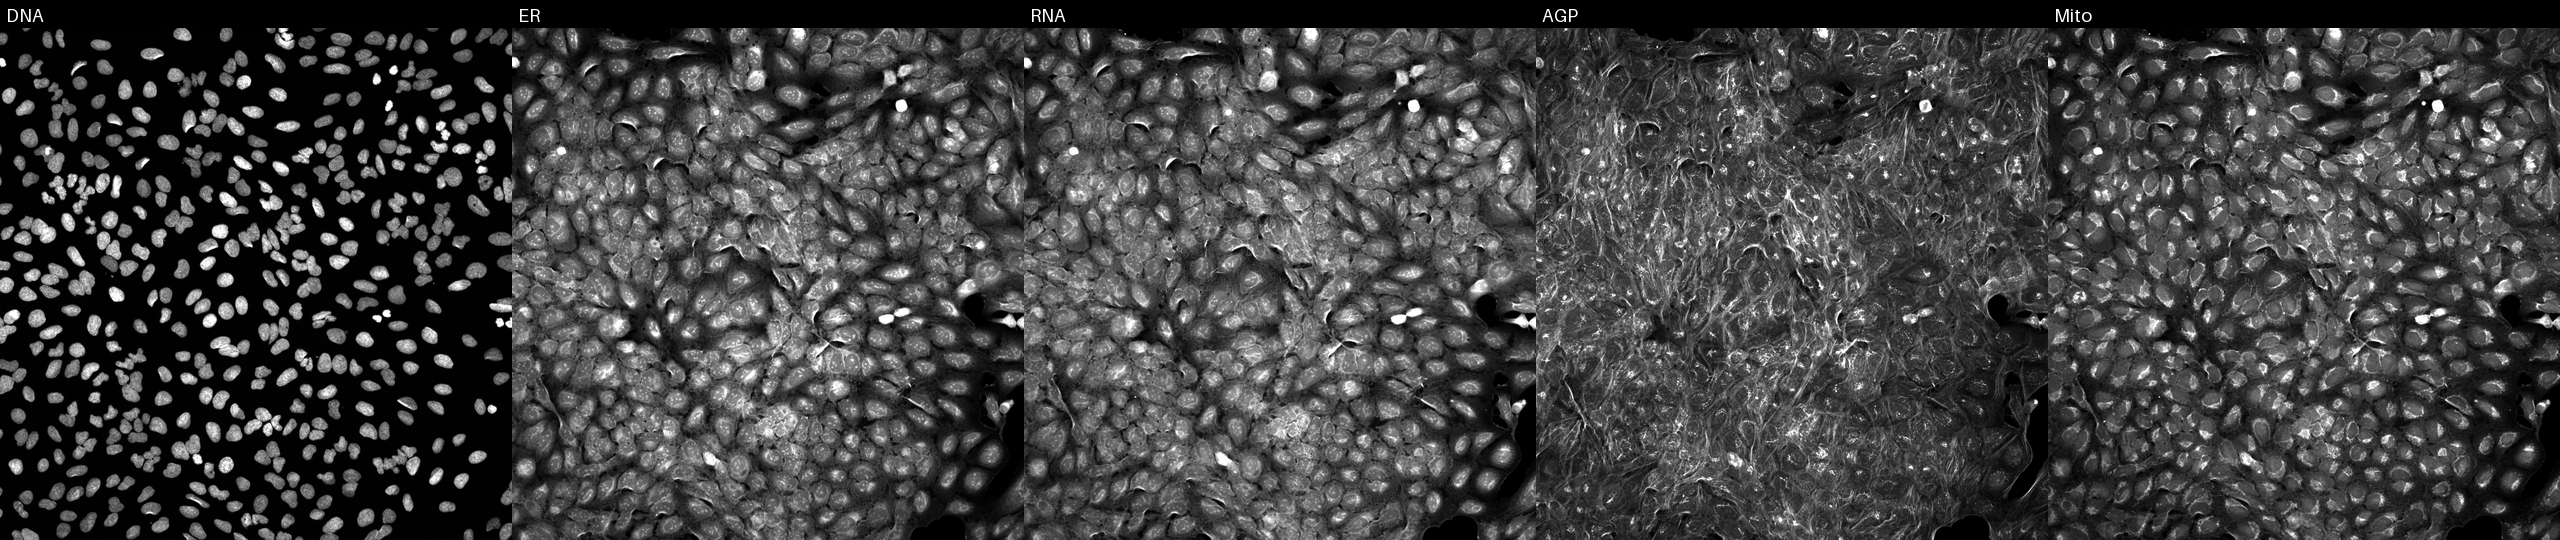
This image strip shows the five Cell Painting channels for a single field of U2OS cells perturbed with a small-molecule compound (InChIKey TWRRYYYKFSHZPV-UHFFFAOYSA-N) (JUMP id JCP2022_087224). The five panels, left to right, show Hoechst 33342, concanavalin A, SYTO 14, phalloidin and WGA, MitoTracker. Source 5, plate APTJUM106, well N16.